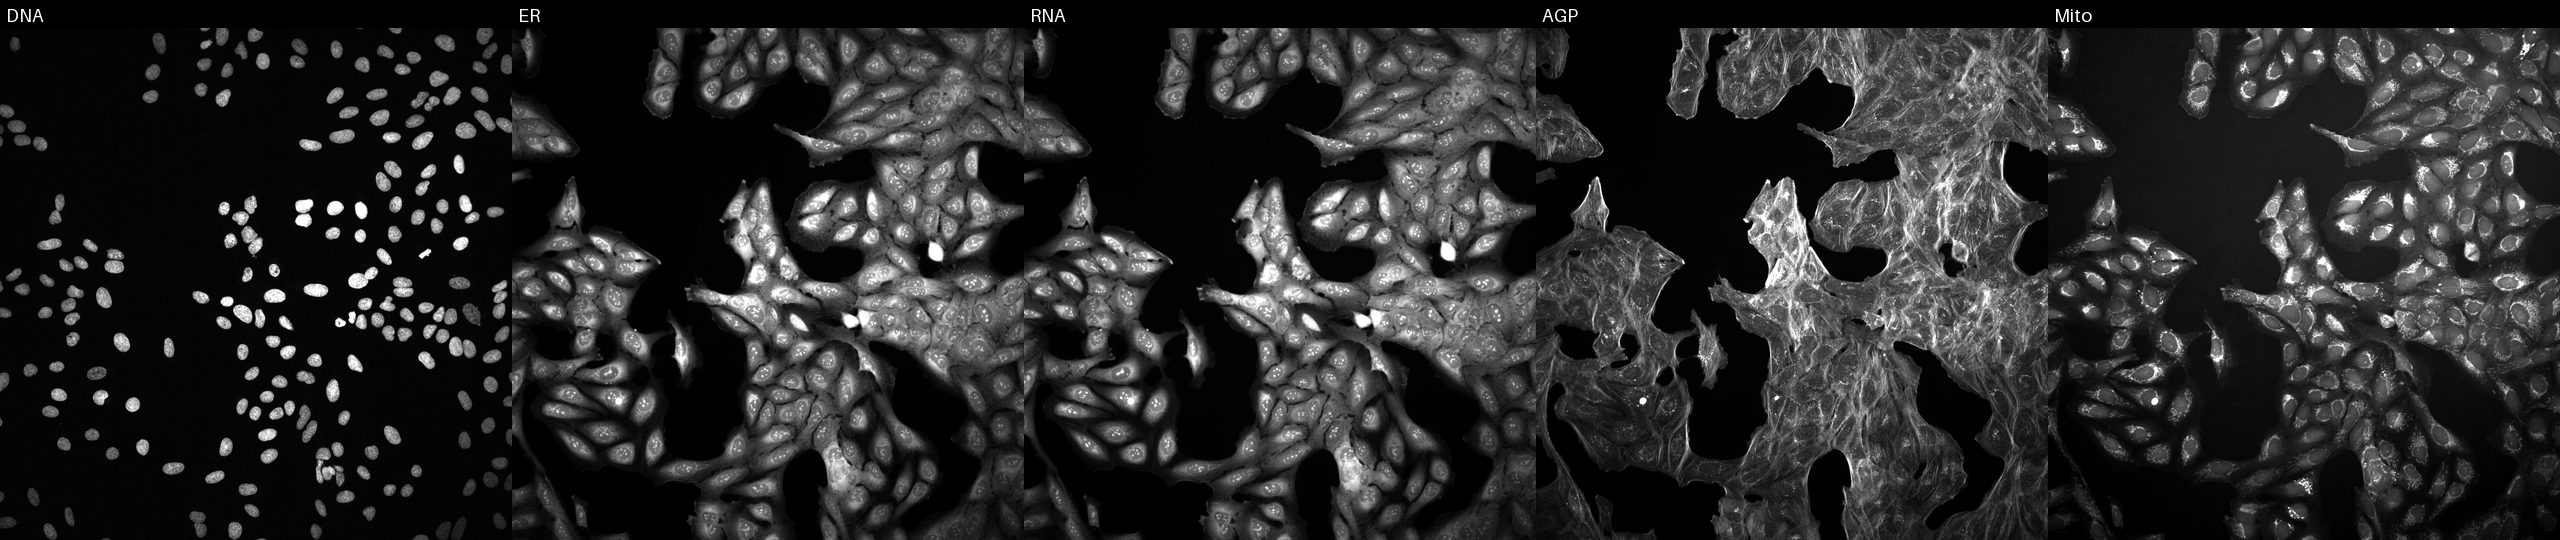
Channels (left→right): DNA (nuclei); ER (endoplasmic reticulum); RNA (nucleoli and cytoplasmic RNA); AGP (actin cytoskeleton, Golgi, and plasma membrane); Mito (mitochondria). U2OS osteosarcoma cells treated with a small-molecule compound (JUMP id JCP2022_053409). Cell Painting assay, JUMP-CP dataset. Source 2, plate 1053597936, well G01.